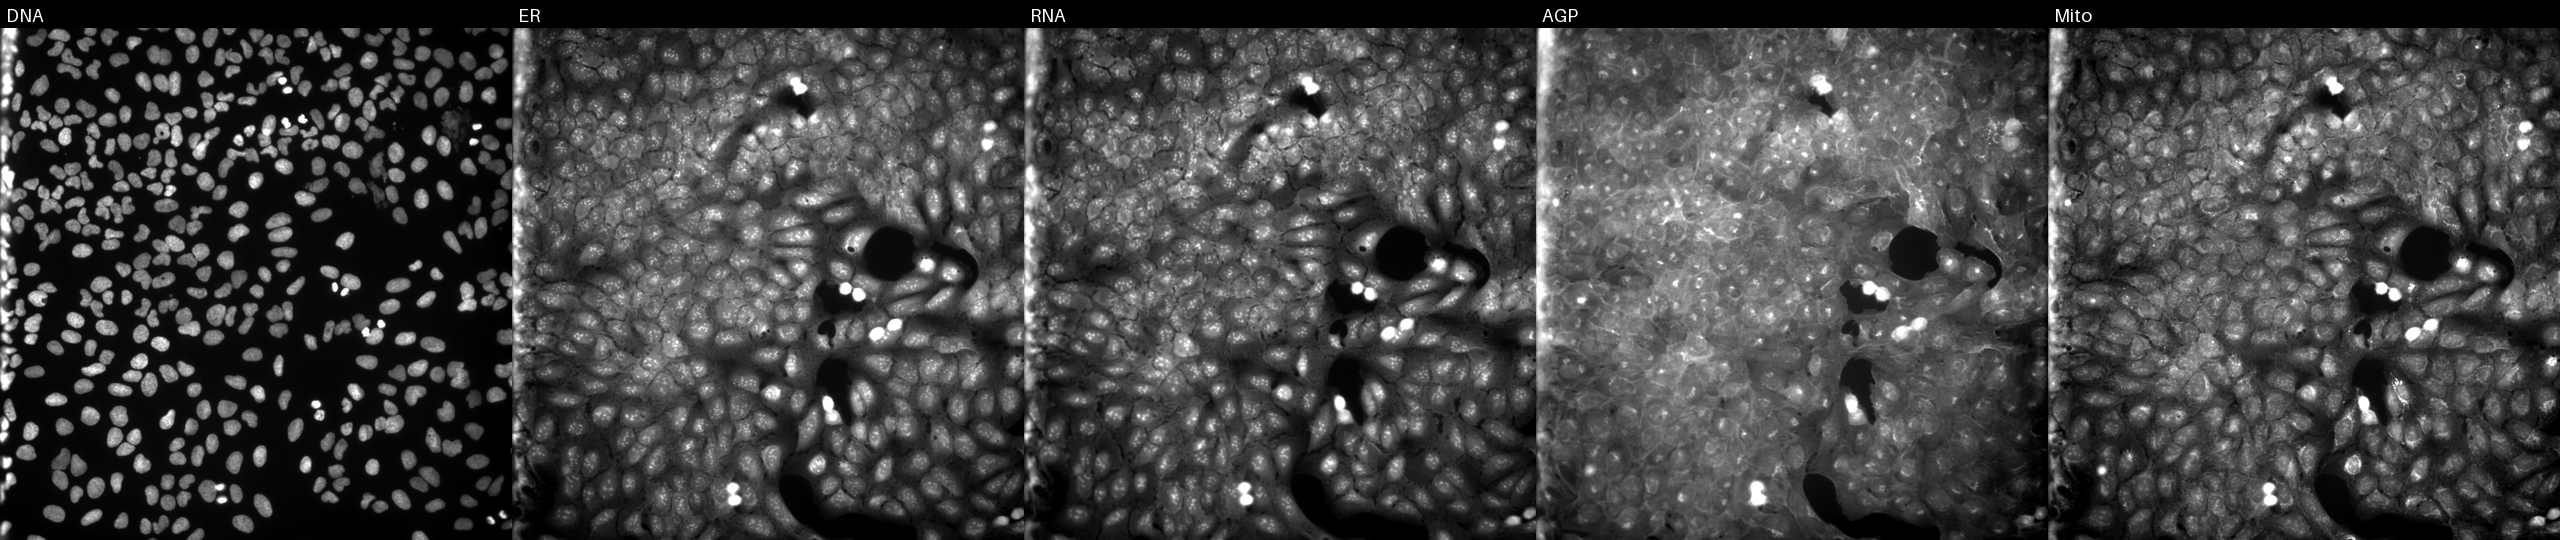
Five-channel Cell Painting image of U2OS cells perturbed with a small-molecule compound (InChIKey MZIDXSFYUWDXIU-UHFFFAOYSA-N) (JUMP id JCP2022_057531). The five panels, left to right, show Hoechst 33342, concanavalin A, SYTO 14, phalloidin and WGA, MitoTracker. Source 9, plate GR00003381, well H15.